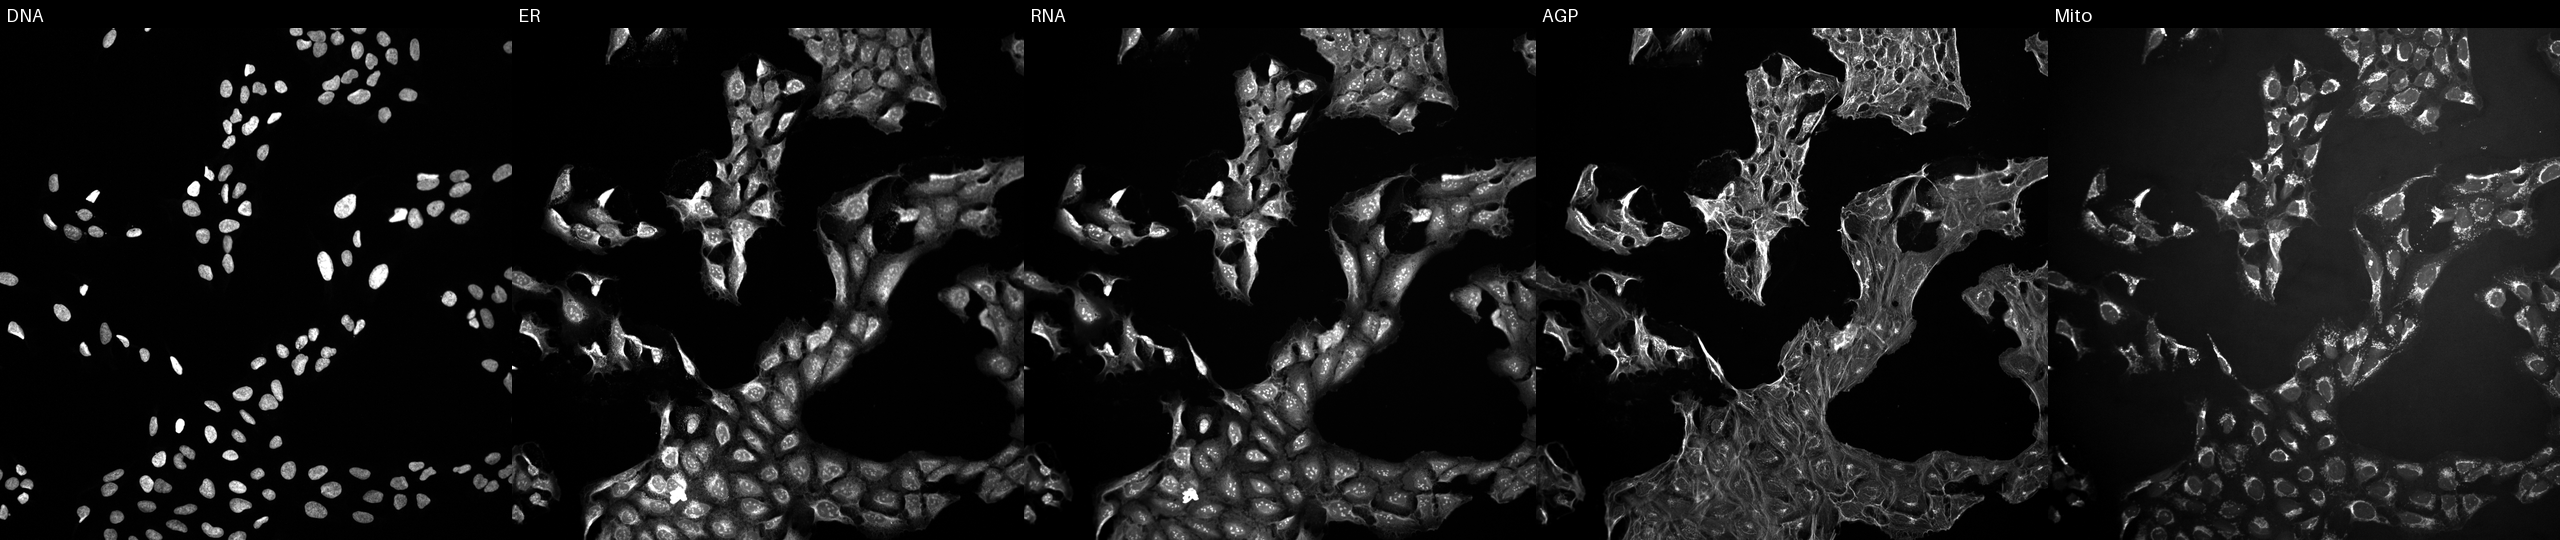
Five-channel Cell Painting image of U2OS cells treated with a small-molecule compound (InChIKey LRRMQNGSYOUANY-UHFFFAOYSA-N). Panels show, left to right, DNA (nuclei); ER (endoplasmic reticulum); RNA (nucleoli and cytoplasmic RNA); AGP (actin cytoskeleton, Golgi, and plasma membrane); Mito (mitochondria).